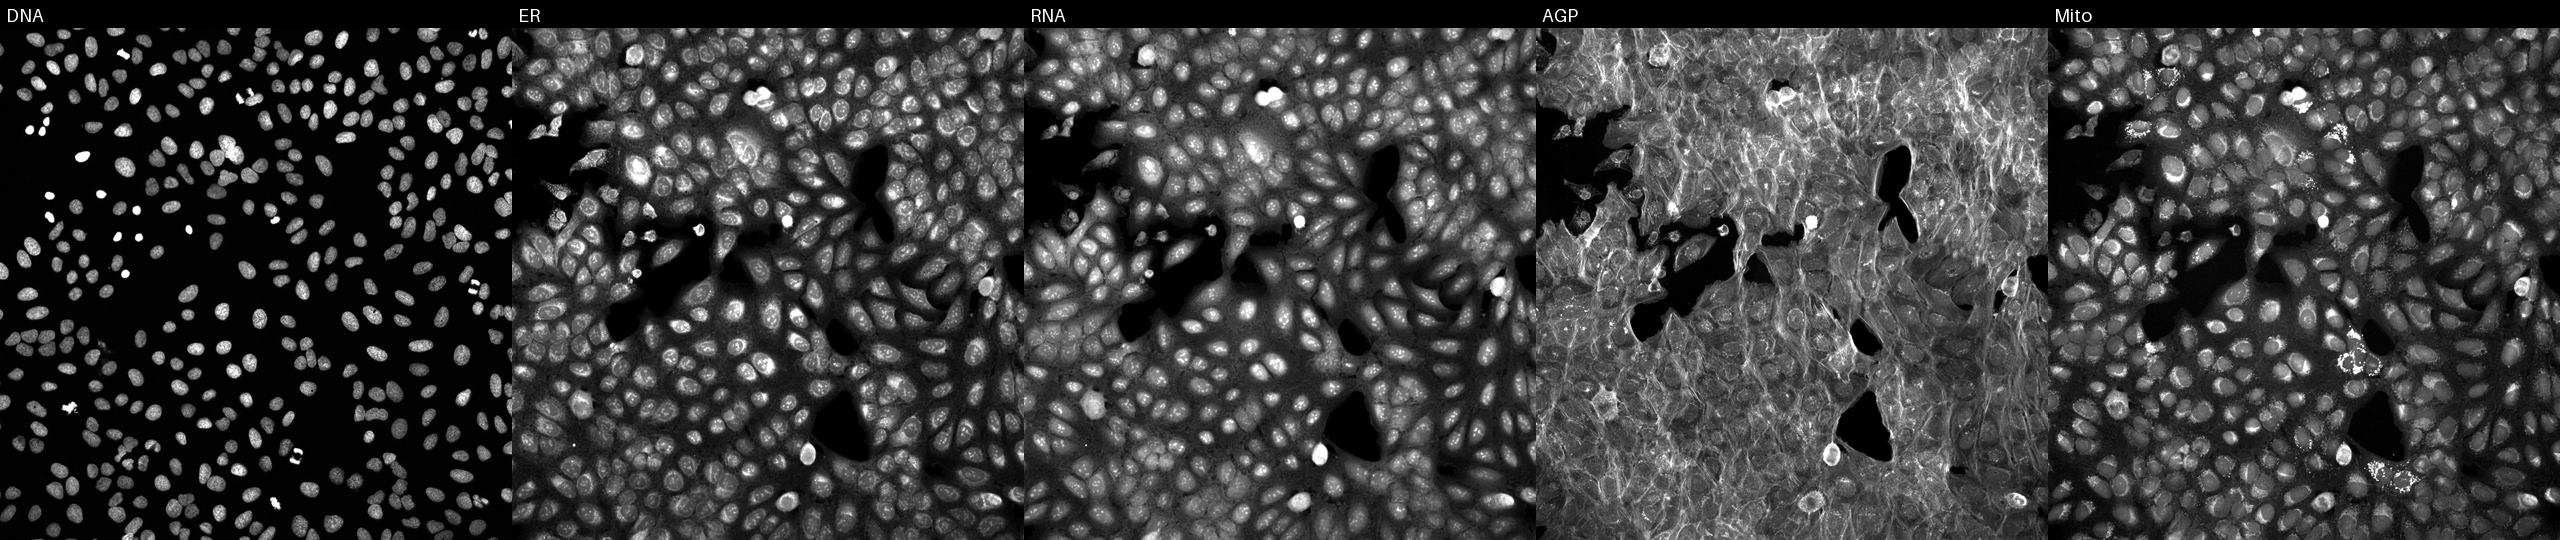
From left to right: DNA (nuclei); ER (endoplasmic reticulum); RNA (nucleoli and cytoplasmic RNA); AGP (actin cytoskeleton, Golgi, and plasma membrane); Mito (mitochondria). U2OS osteosarcoma cells exposed to a small-molecule compound (InChIKey LNFZRMDSZJCZTG-UHFFFAOYSA-N) (JUMP id JCP2022_050516). Cell Painting assay, JUMP-CP dataset. Source 6, plate 110000294901, well P23.